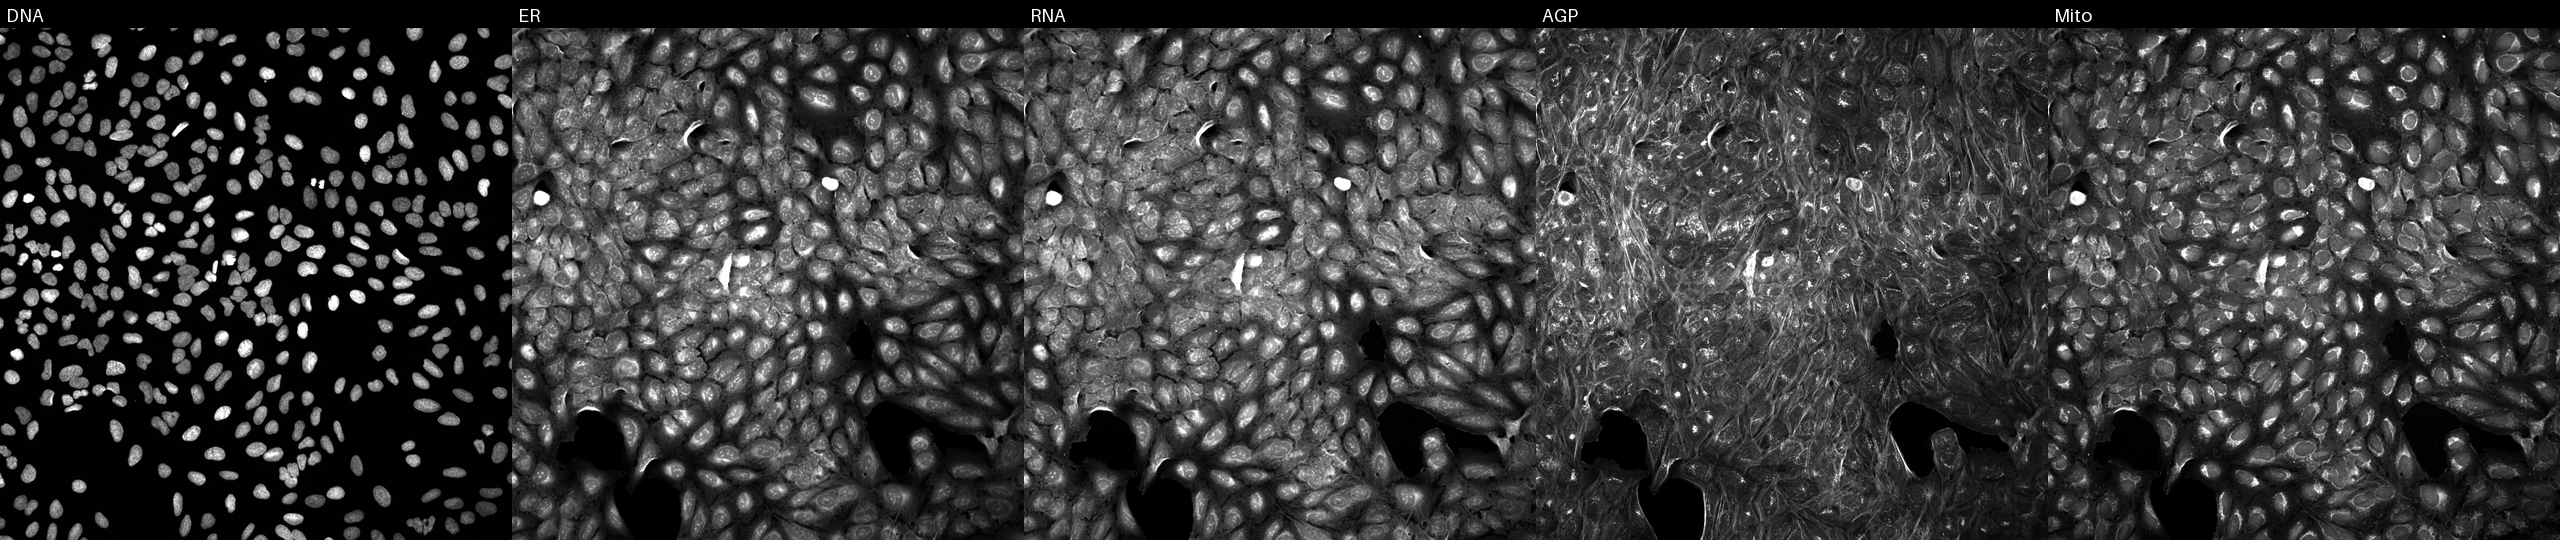
This image strip shows the five Cell Painting channels for a single field of U2OS cells perturbed with a small-molecule compound (InChIKey IQLSJARHUIHTMO-UHFFFAOYSA-N) (JUMP id JCP2022_036748). From left to right: Hoechst 33342, concanavalin A, SYTO 14, phalloidin and WGA, MitoTracker. Source 5, plate APTJUM105, well H22.